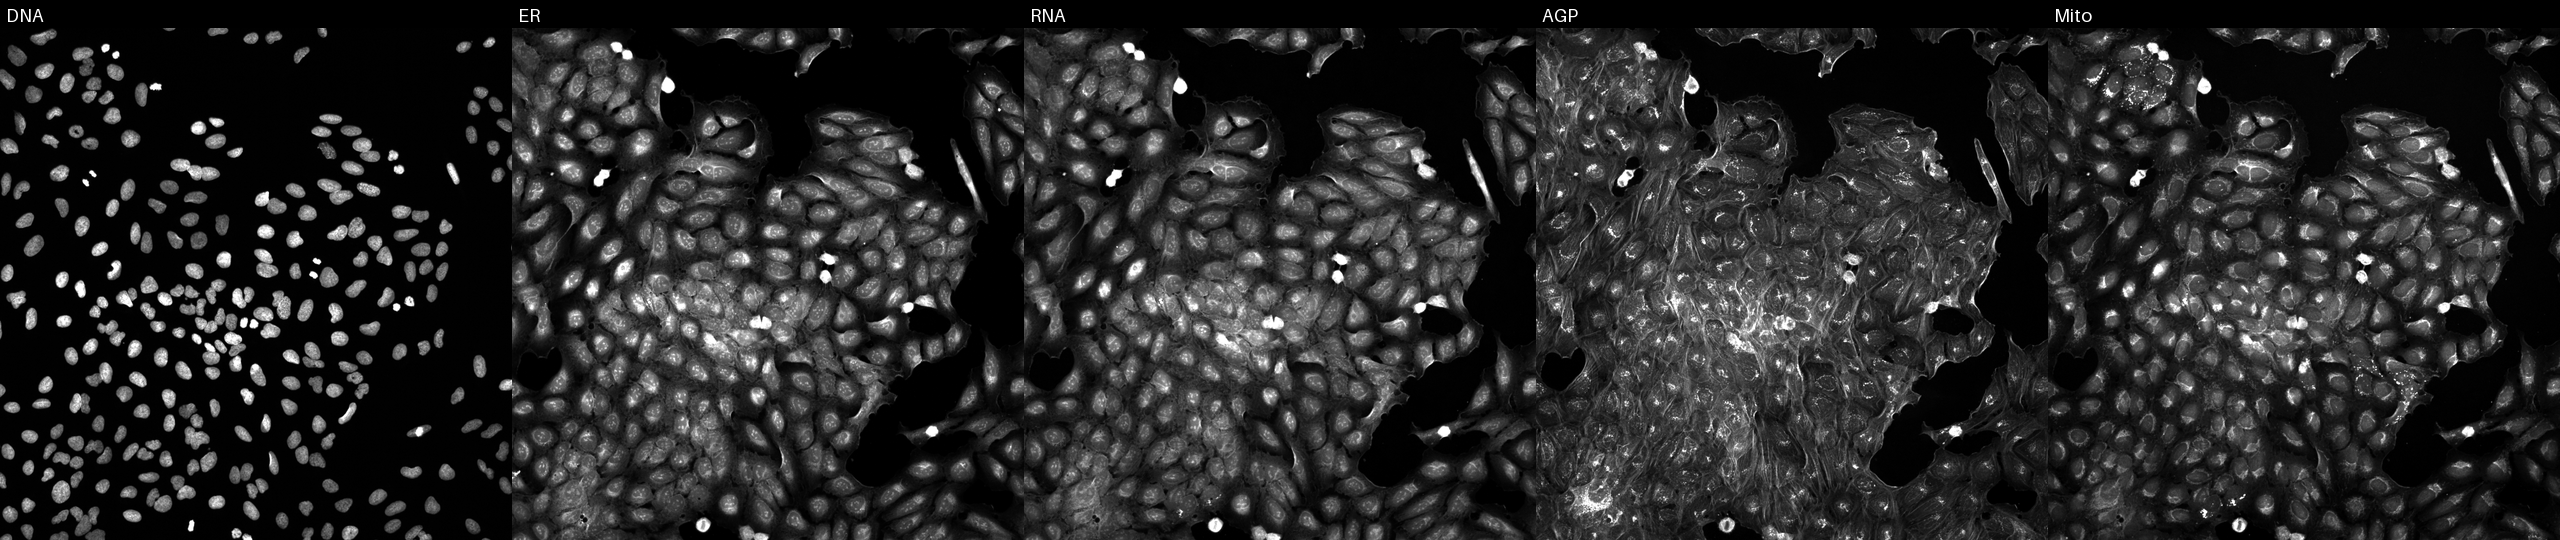
This image strip shows the five Cell Painting channels for a single field of U2OS cells perturbed with a small-molecule compound (InChIKey UGUKGYPFPJNZGT-UHFFFAOYSA-N). The five panels, left to right, show DNA, ER, RNA, AGP, and Mito.